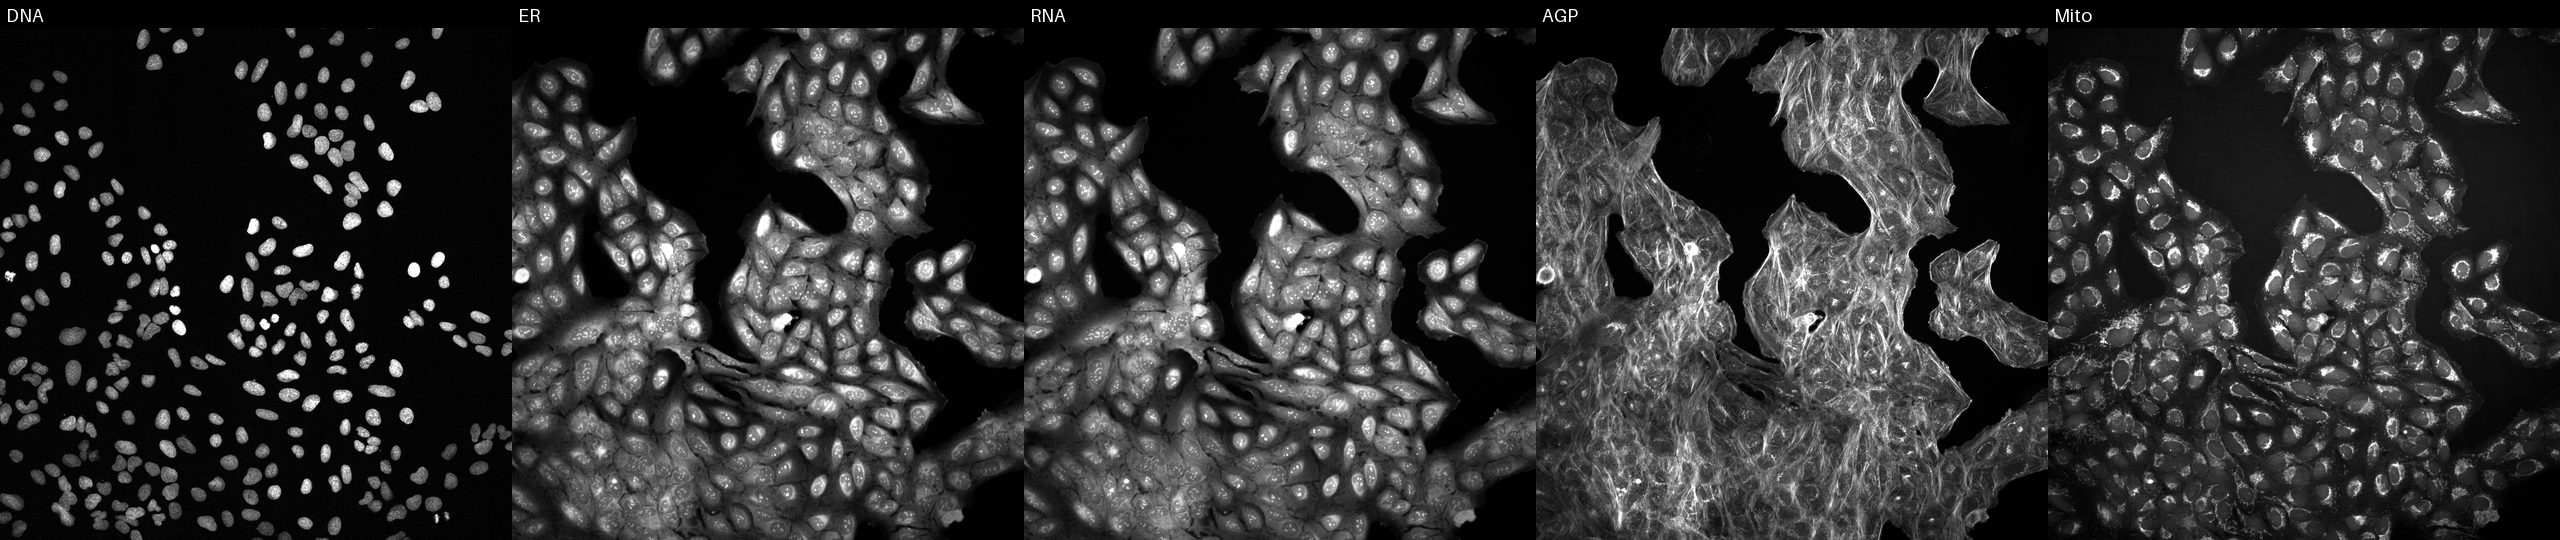
JUMP Cell Painting — COMPOUND plate. U2OS cells with an unidentified perturbation (not annotated in JUMP metadata). The five panels, left to right, show DNA (nuclei); ER (endoplasmic reticulum); RNA (nucleoli and cytoplasmic RNA); AGP (actin cytoskeleton, Golgi, and plasma membrane); Mito (mitochondria).